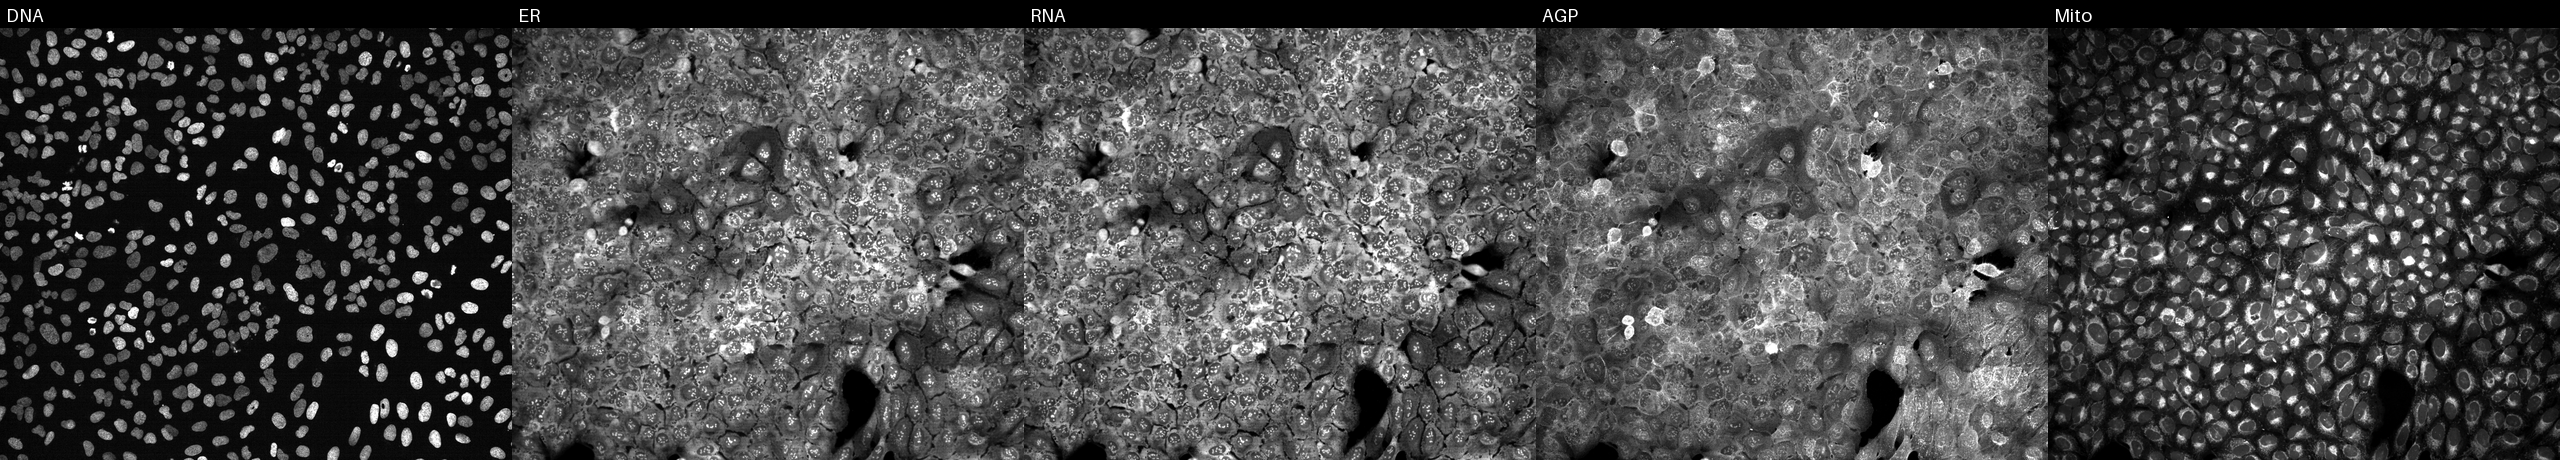
Five-channel Cell Painting image of U2OS cells with NDP knocked out by CRISPR. Channels (left→right): DNA, ER, RNA, AGP, and Mito. Source 13, plate CP-CC9-R4-04, well D20.